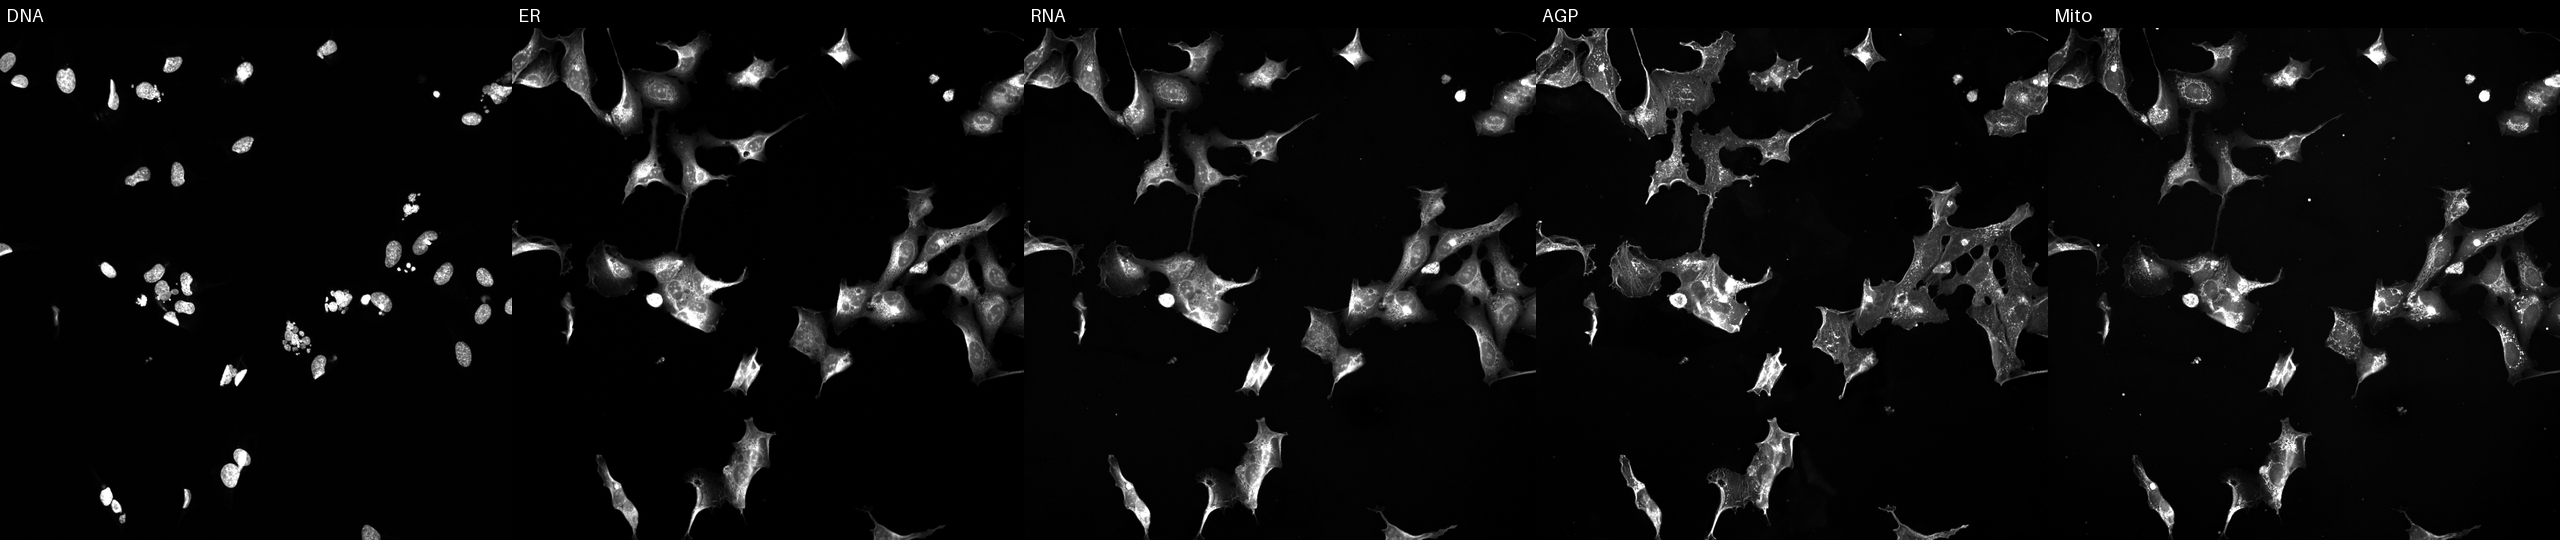
This image strip shows the five Cell Painting channels for a single field of U2OS cells perturbed with a small-molecule compound (InChIKey XQVVPGYIWAGRNI-UHFFFAOYSA-N). The five panels, left to right, show Hoechst 33342, concanavalin A, SYTO 14, phalloidin and WGA, MitoTracker.